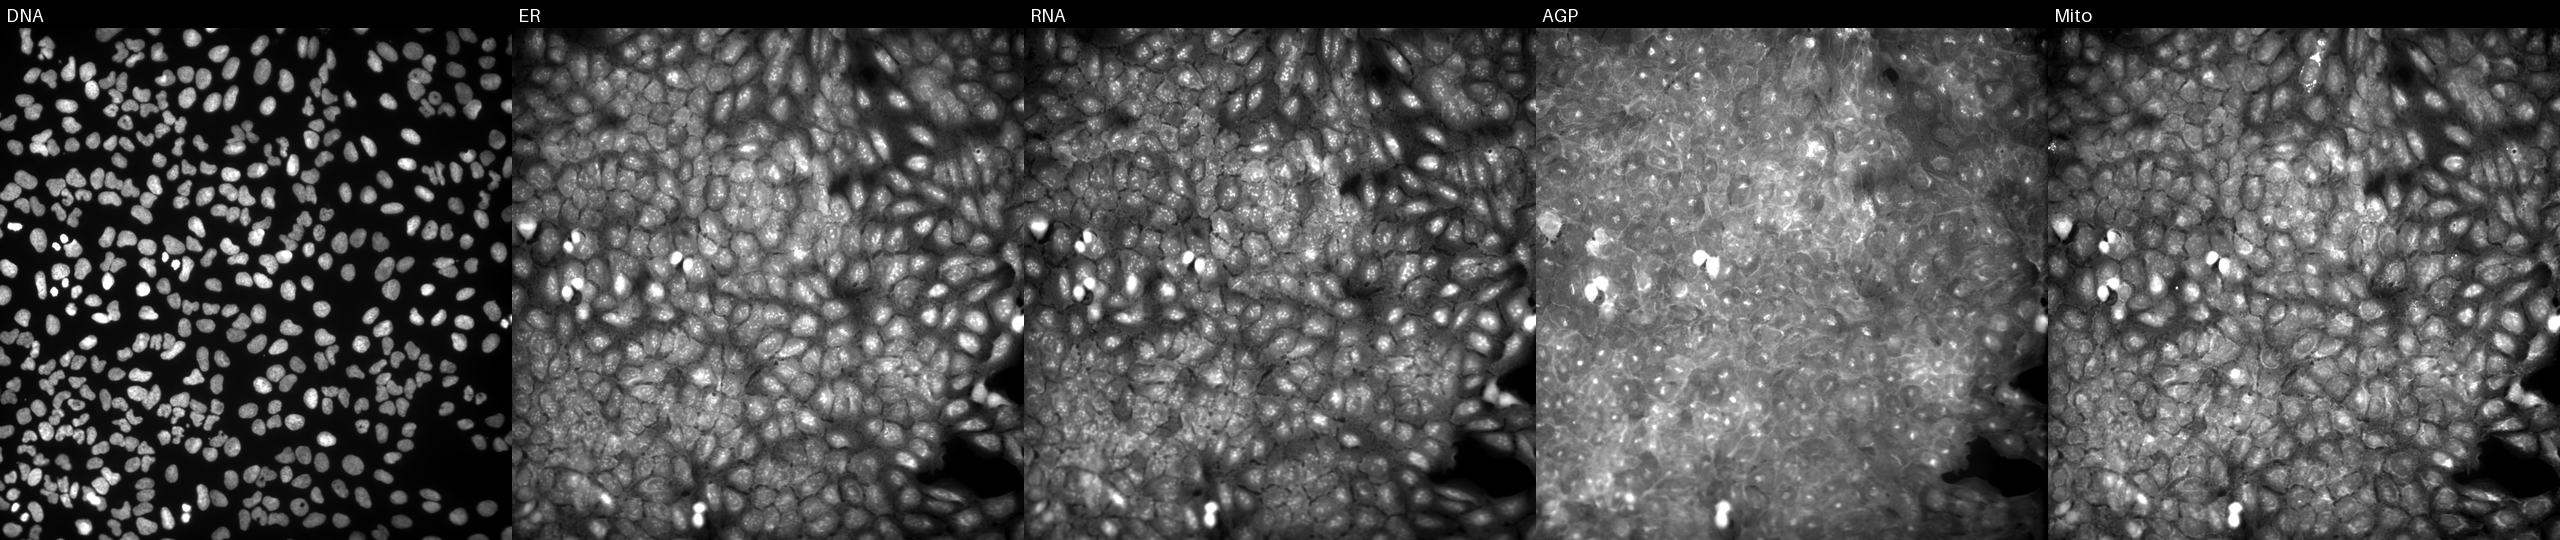
High-content fluorescence microscopy (Cell Painting). Cell line: U2OS. Perturbation: exposed to a small-molecule compound (InChIKey HTHHGRMOTAFRIH-UHFFFAOYSA-N). The five panels, left to right, show DNA, ER, RNA, AGP, and Mito.